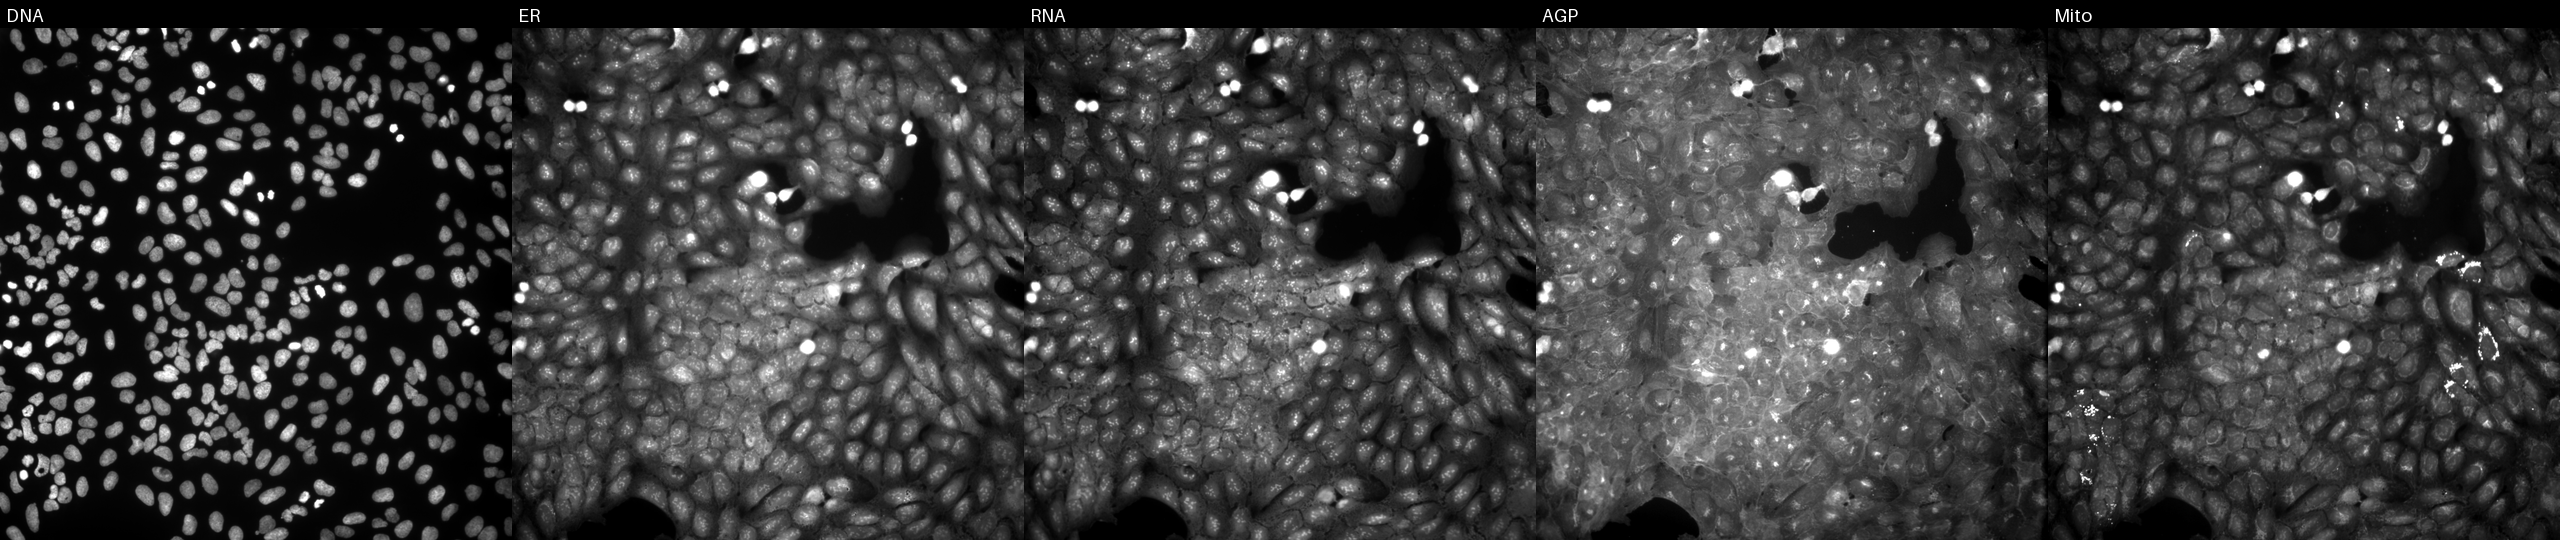
High-content fluorescence microscopy (Cell Painting). Cell line: U2OS. Perturbation: perturbed with a small-molecule compound (InChIKey RXVLZEXXWVDBFY-UHFFFAOYSA-N). From left to right: DNA, ER, RNA, AGP, and Mito. Source 9, plate GR00003381, well R27.